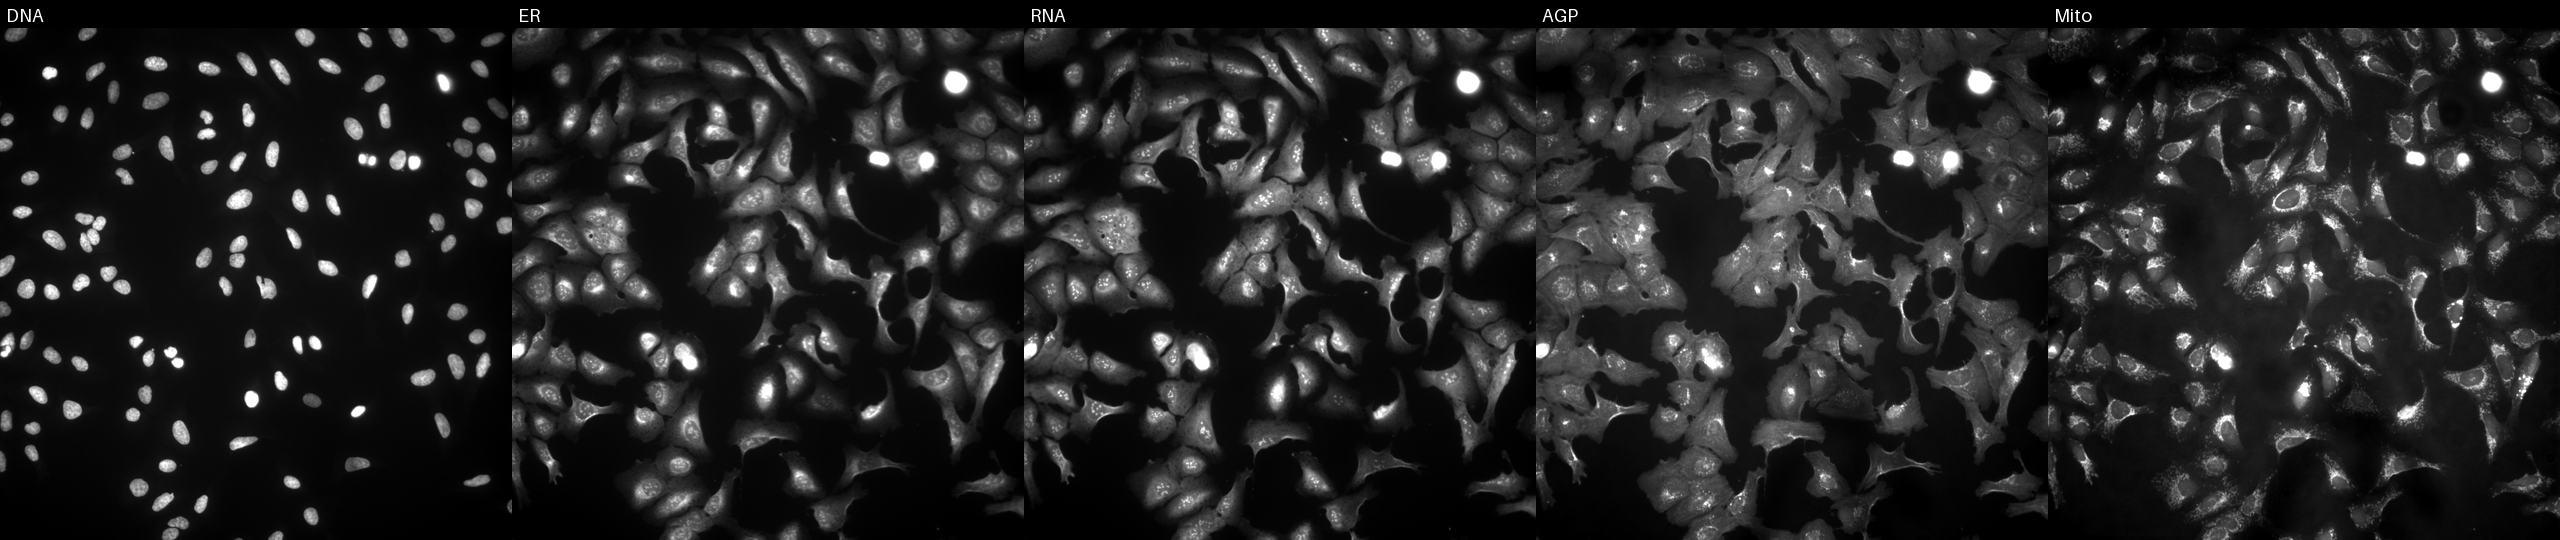
Five-channel Cell Painting image of U2OS cells overexpressing TEX28 via ORF transduction (JUMP id JCP2022_900370). From left to right: DNA (nuclei); ER (endoplasmic reticulum); RNA (nucleoli and cytoplasmic RNA); AGP (actin cytoskeleton, Golgi, and plasma membrane); Mito (mitochondria). Source 4, plate BR00123506, well H18.